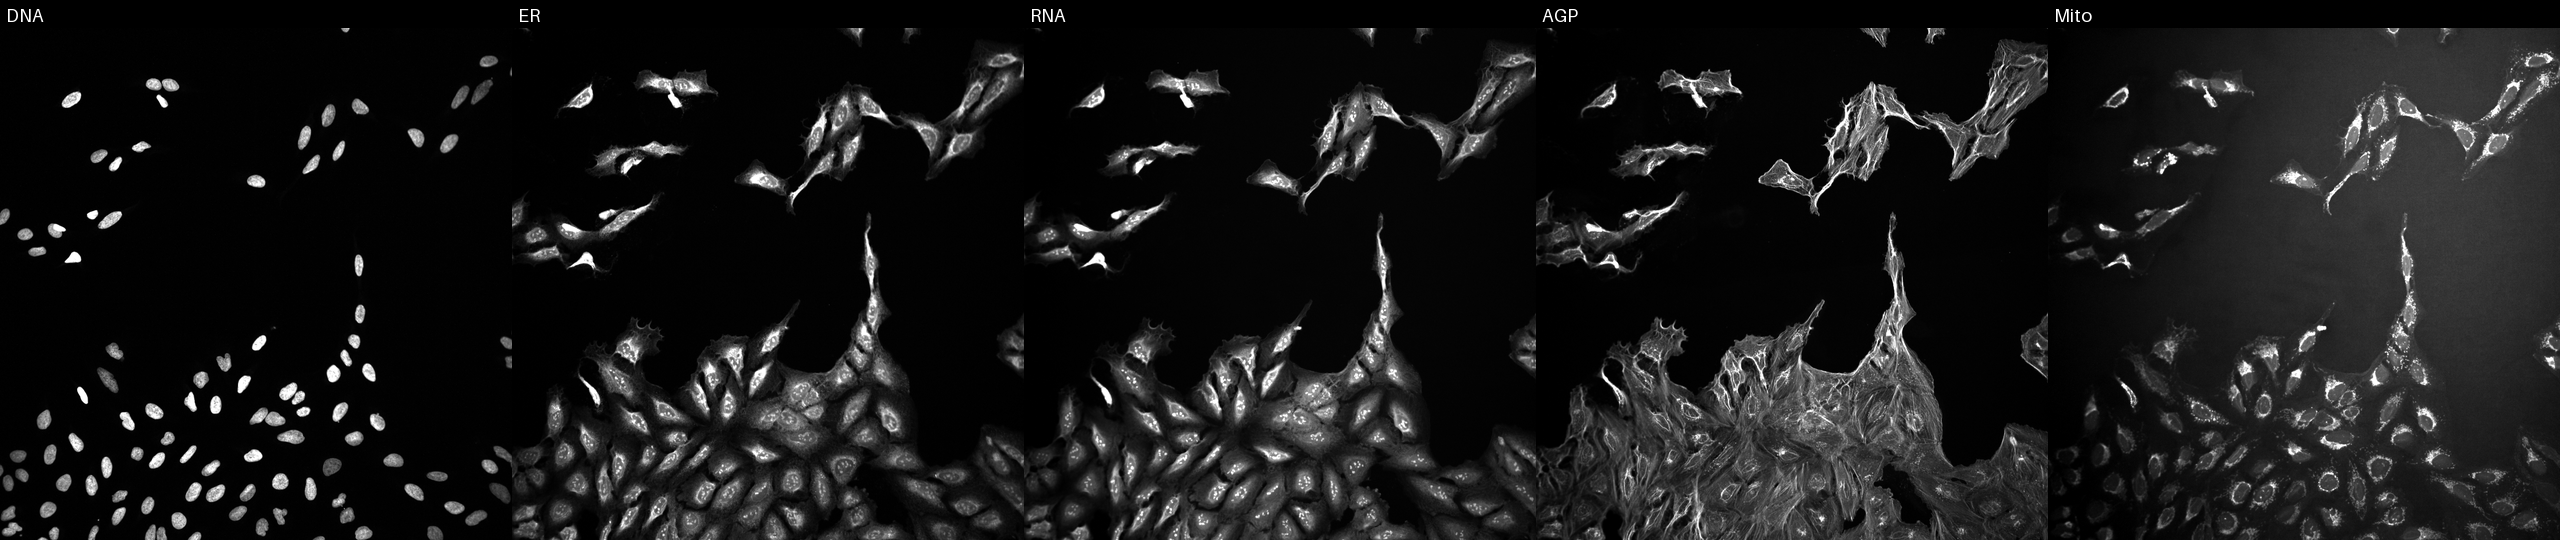
This image strip shows the five Cell Painting channels for a single field of U2OS cells exposed to DMSO alone as a negative control. Channels (left→right): DNA (nuclei); ER (endoplasmic reticulum); RNA (nucleoli and cytoplasmic RNA); AGP (actin cytoskeleton, Golgi, and plasma membrane); Mito (mitochondria).